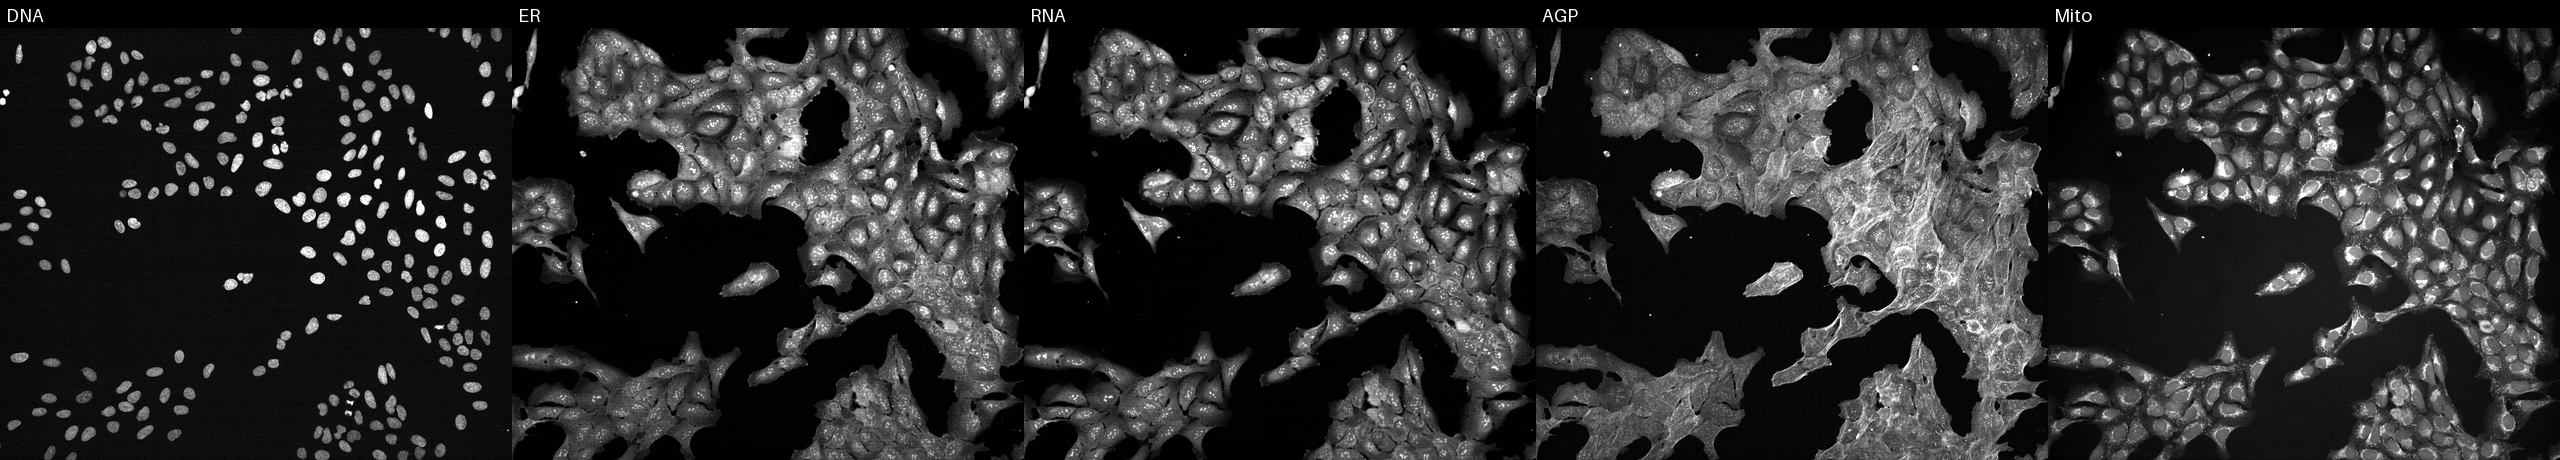
Five-channel Cell Painting image of U2OS cells treated with DMSO vehicle only (negative control). Panels show, left to right, DNA (nuclei); ER (endoplasmic reticulum); RNA (nucleoli and cytoplasmic RNA); AGP (actin cytoskeleton, Golgi, and plasma membrane); Mito (mitochondria). Source 7, plate CP3-SC1-25, well O12.